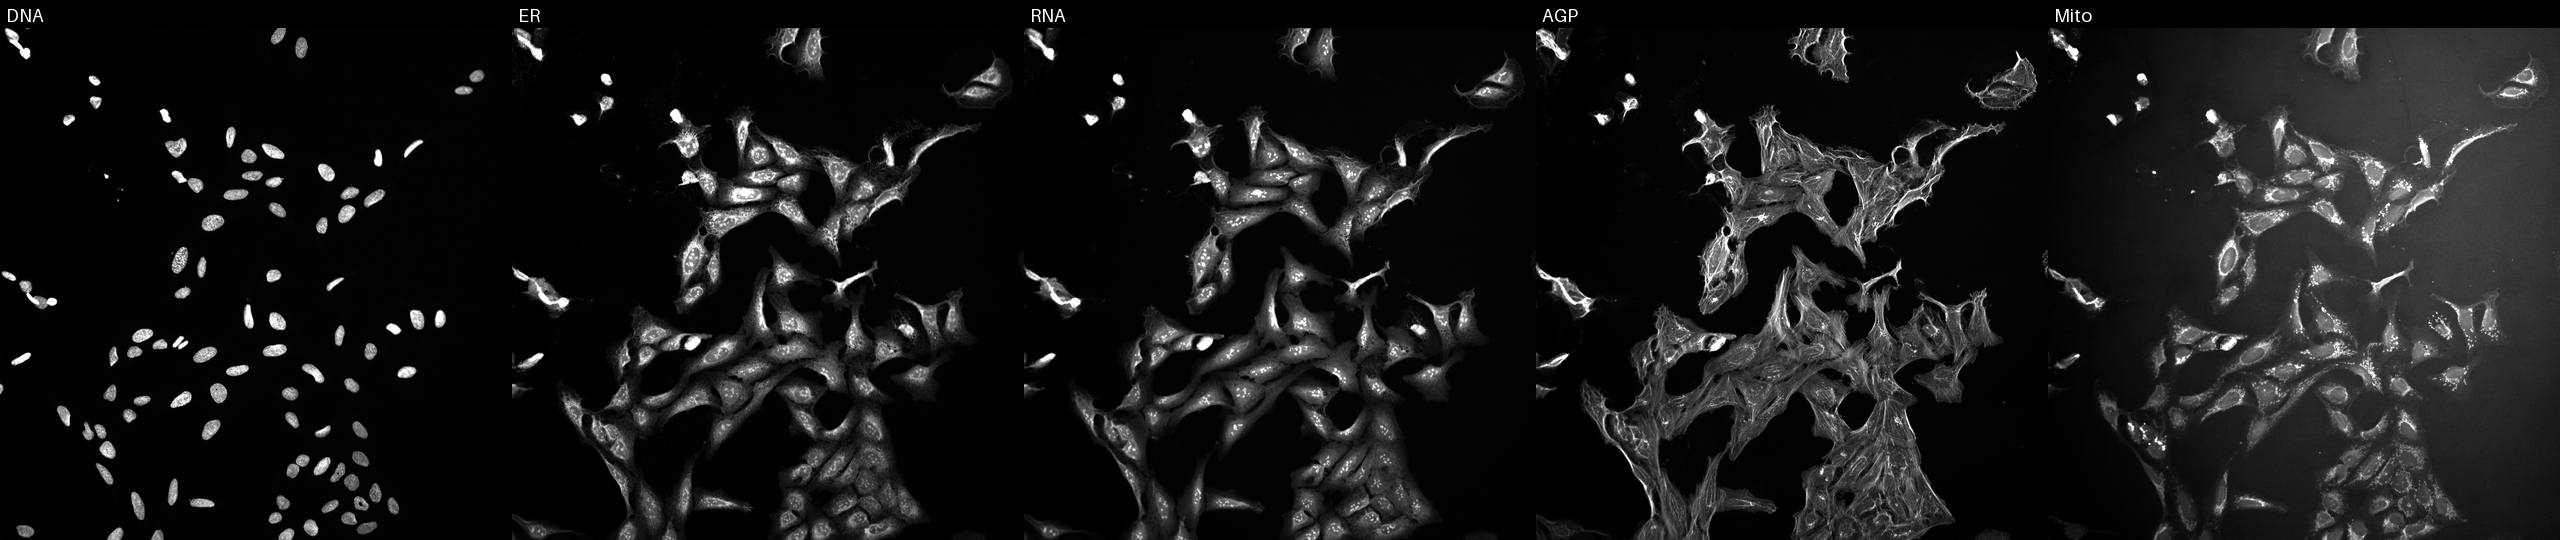
The five panels, left to right, show Hoechst 33342, concanavalin A, SYTO 14, phalloidin and WGA, MitoTracker. U2OS osteosarcoma cells perturbed with a small-molecule compound (InChIKey XFILPEOLDIKJHX-UHFFFAOYSA-N) (JUMP id JCP2022_103291). Cell Painting assay, JUMP-CP dataset.